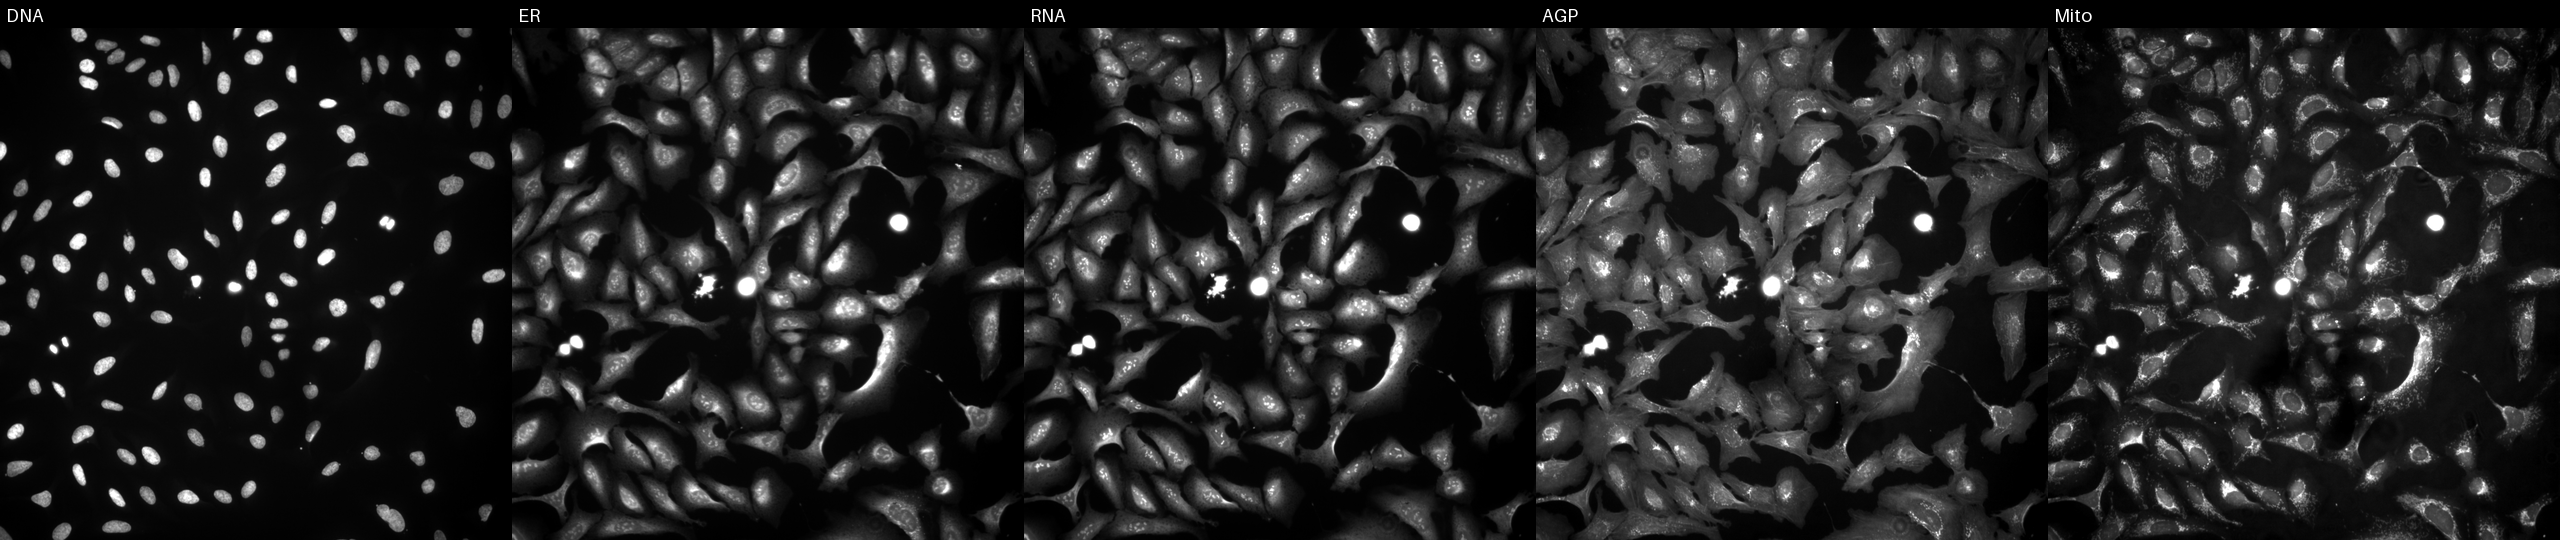
Five-channel Cell Painting image of U2OS cells overexpressing TSC1 via ORF transduction (JUMP id JCP2022_913033). From left to right: DNA (nuclei); ER (endoplasmic reticulum); RNA (nucleoli and cytoplasmic RNA); AGP (actin cytoskeleton, Golgi, and plasma membrane); Mito (mitochondria).